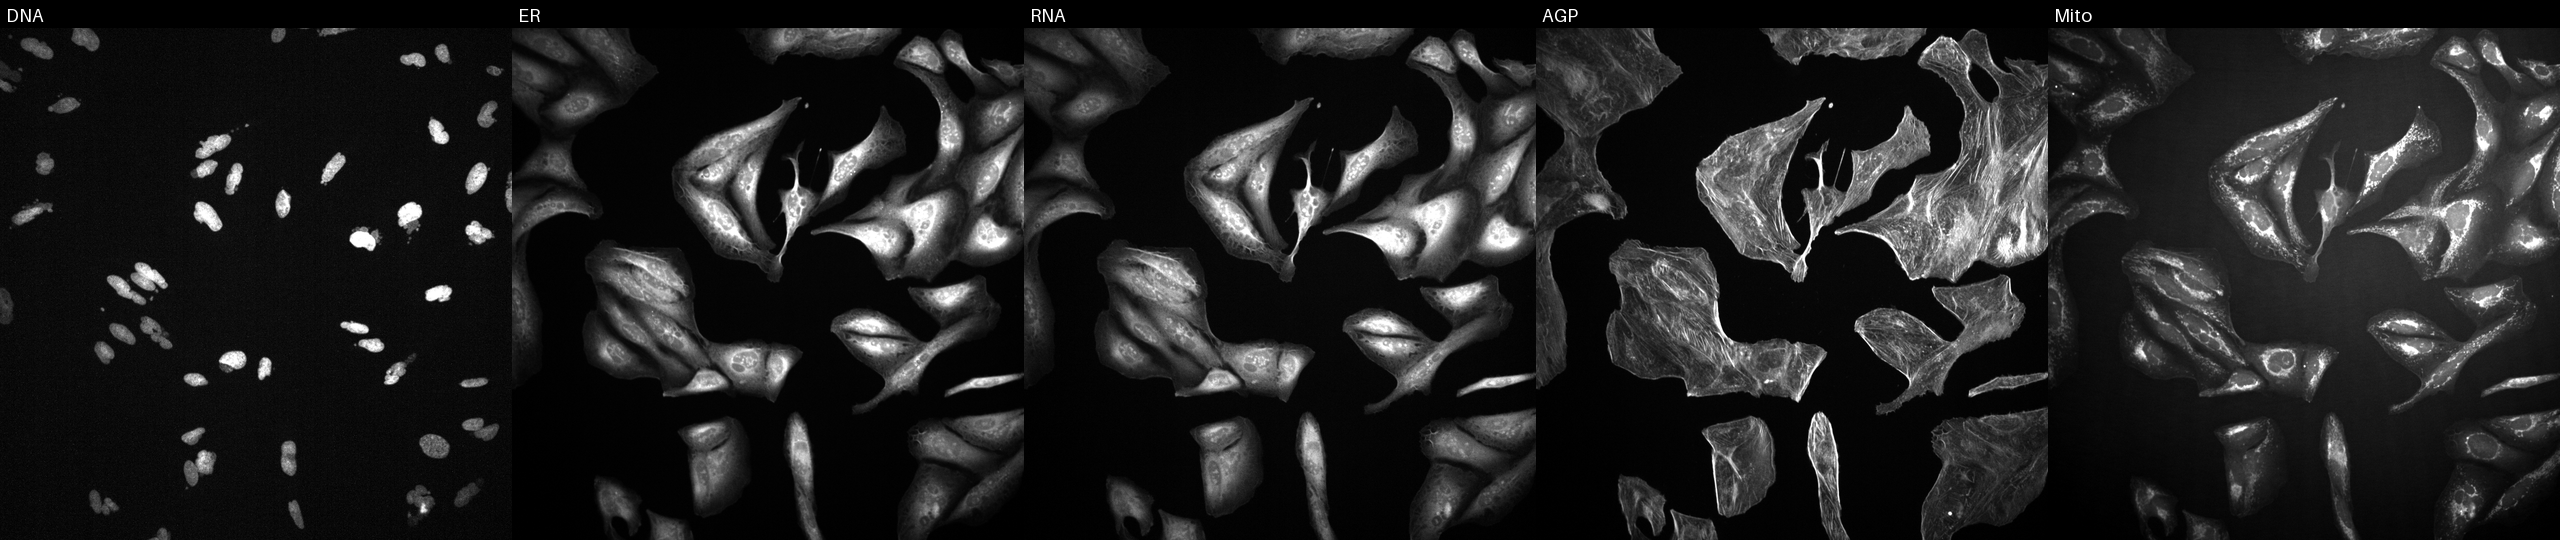
High-content fluorescence microscopy (Cell Painting). Cell line: U2OS. Perturbation: perturbed with a small-molecule compound (JUMP id JCP2022_046462). Channels (left→right): Hoechst 33342, concanavalin A, SYTO 14, phalloidin and WGA, MitoTracker. Source 2, plate 1053597936, well J07.